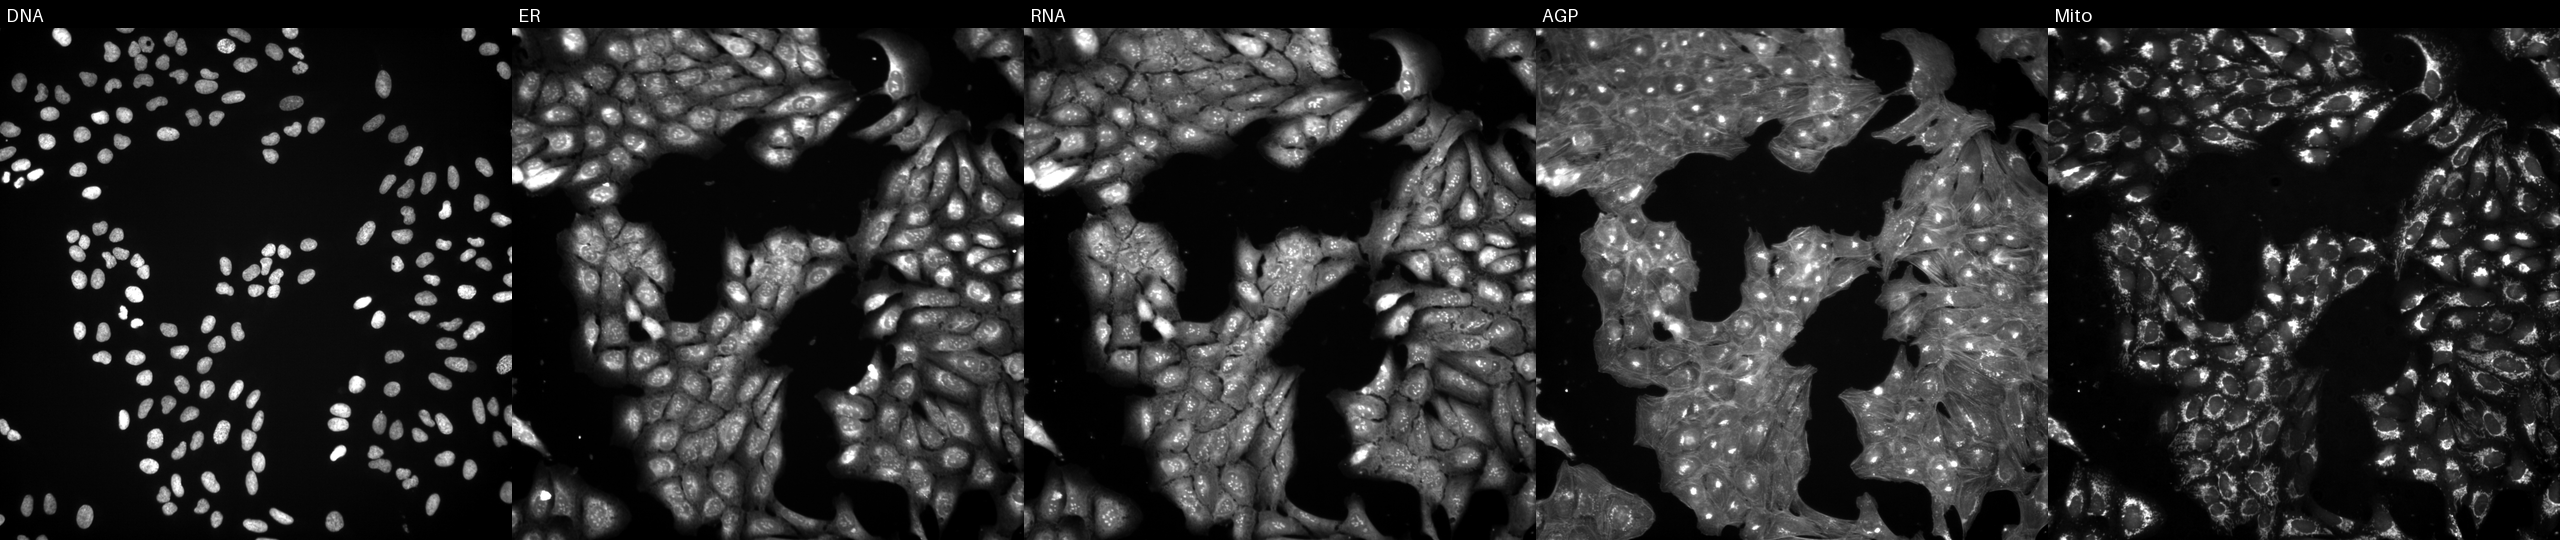
U2OS cells, Cell Painting assay, in an empty control well (no perturbation) (JUMP id JCP2022_999999). Panels show, left to right, DNA (nuclei); ER (endoplasmic reticulum); RNA (nucleoli and cytoplasmic RNA); AGP (actin cytoskeleton, Golgi, and plasma membrane); Mito (mitochondria). Each panel is percentile-stretched 16-bit fluorescence. Source 3, plate BR5867a3, well F13.